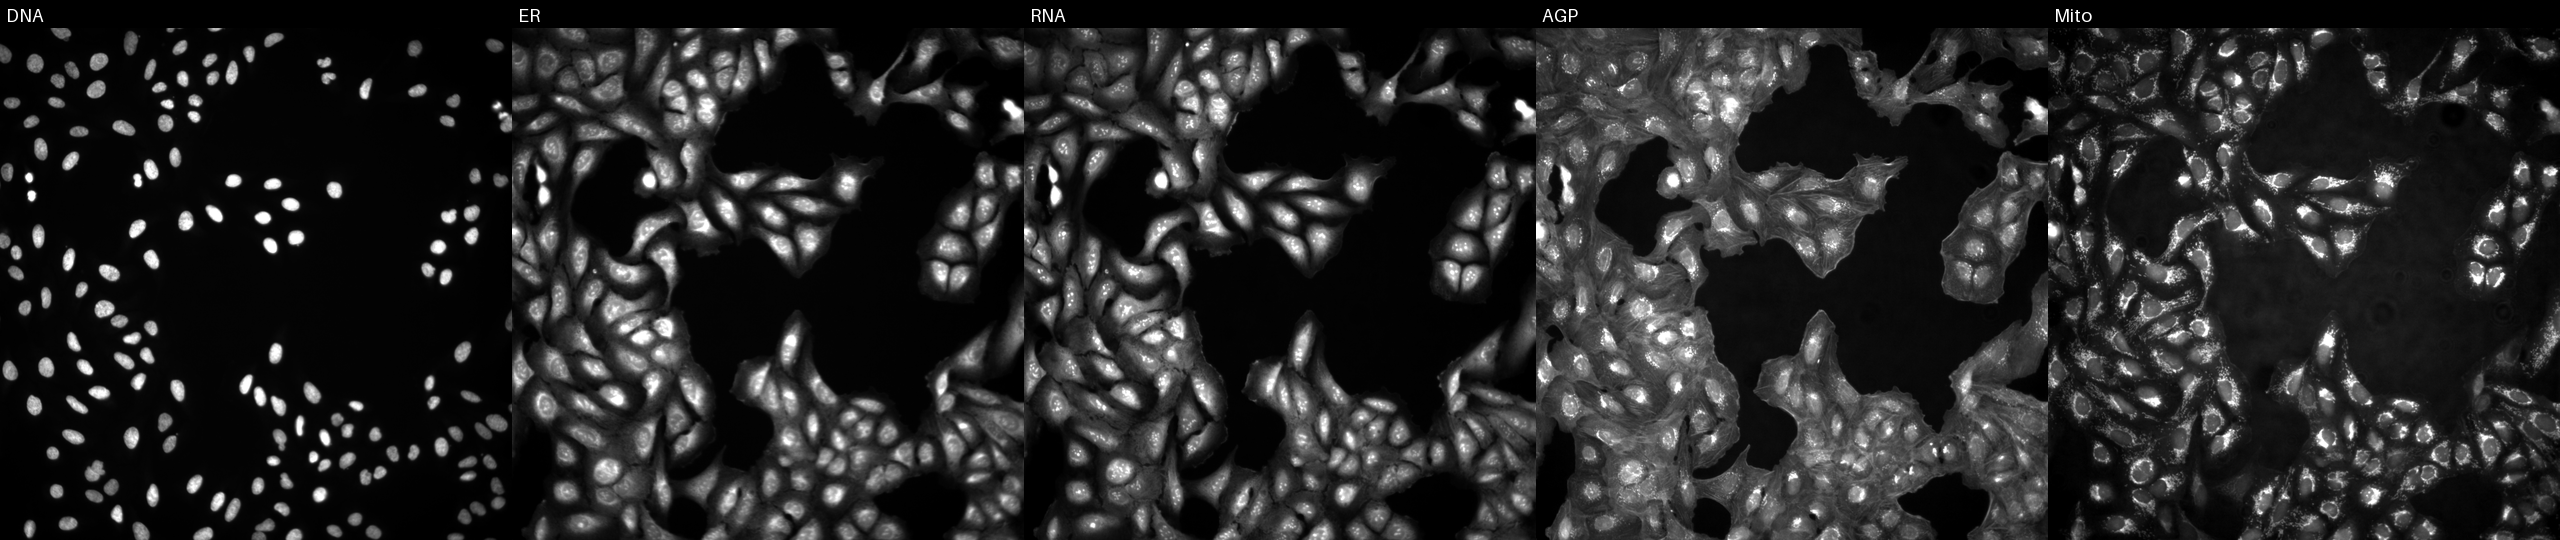
High-content fluorescence microscopy (Cell Painting). Cell line: U2OS. Perturbation: in an empty control well (no perturbation) (JUMP id JCP2022_999999). From left to right: DNA (nuclei); ER (endoplasmic reticulum); RNA (nucleoli and cytoplasmic RNA); AGP (actin cytoskeleton, Golgi, and plasma membrane); Mito (mitochondria). Source 4, plate BR00124793, well P10.